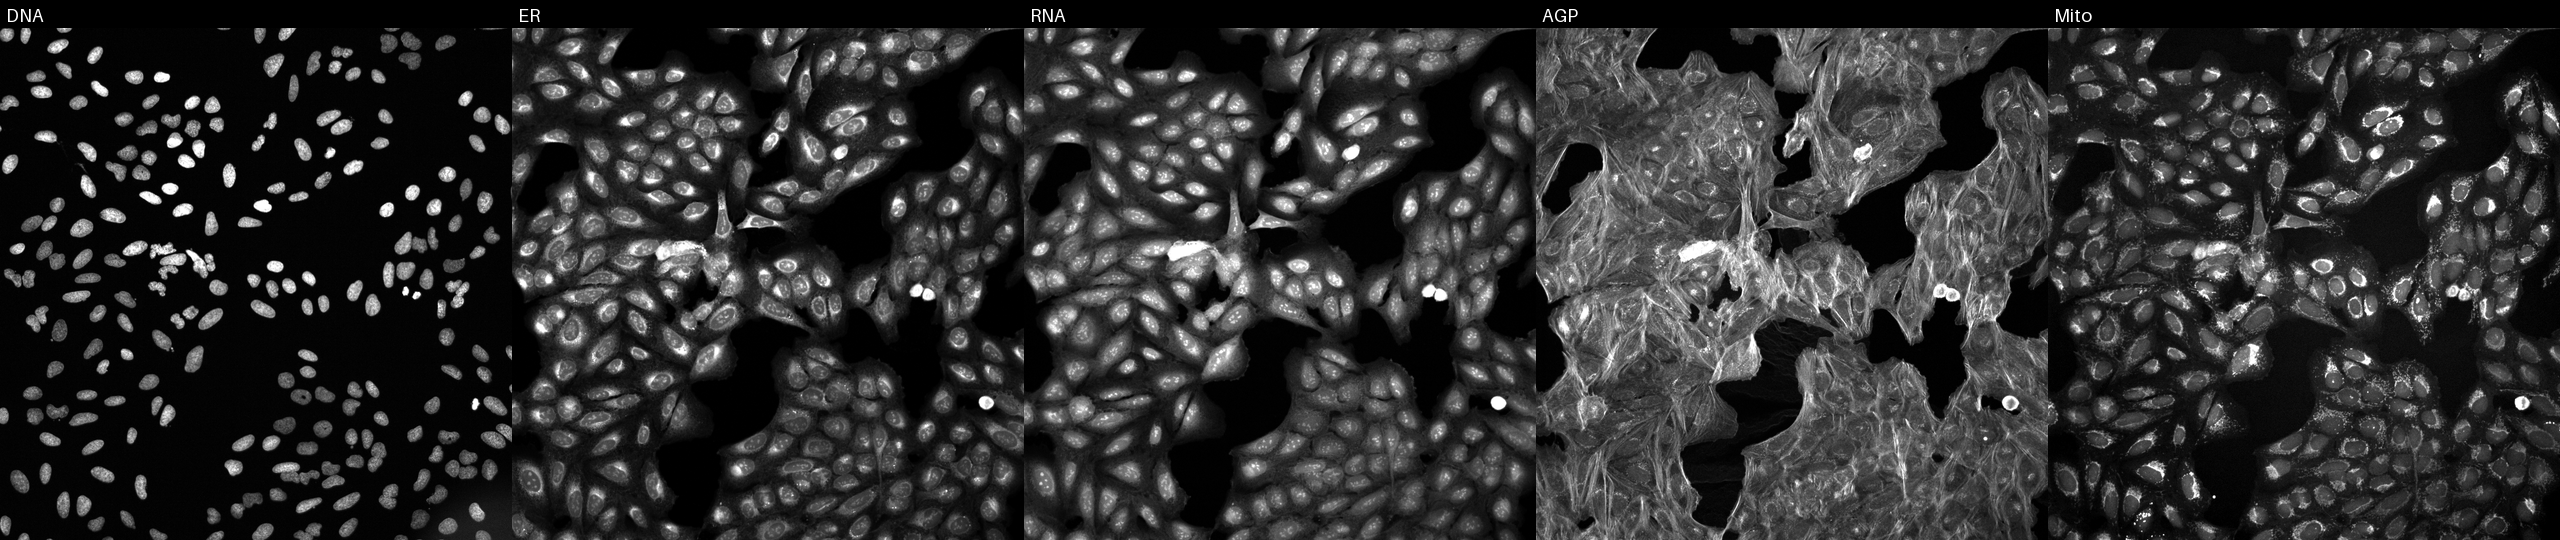
Channels (left→right): DNA, ER, RNA, AGP, and Mito. U2OS osteosarcoma cells perturbed with a small-molecule compound (InChIKey JDVVGAQPNNXQDW-UHFFFAOYSA-N) [SMILES: OC1CN2CCC(O)C2C(O)C1O]. Cell Painting assay, JUMP-CP dataset.